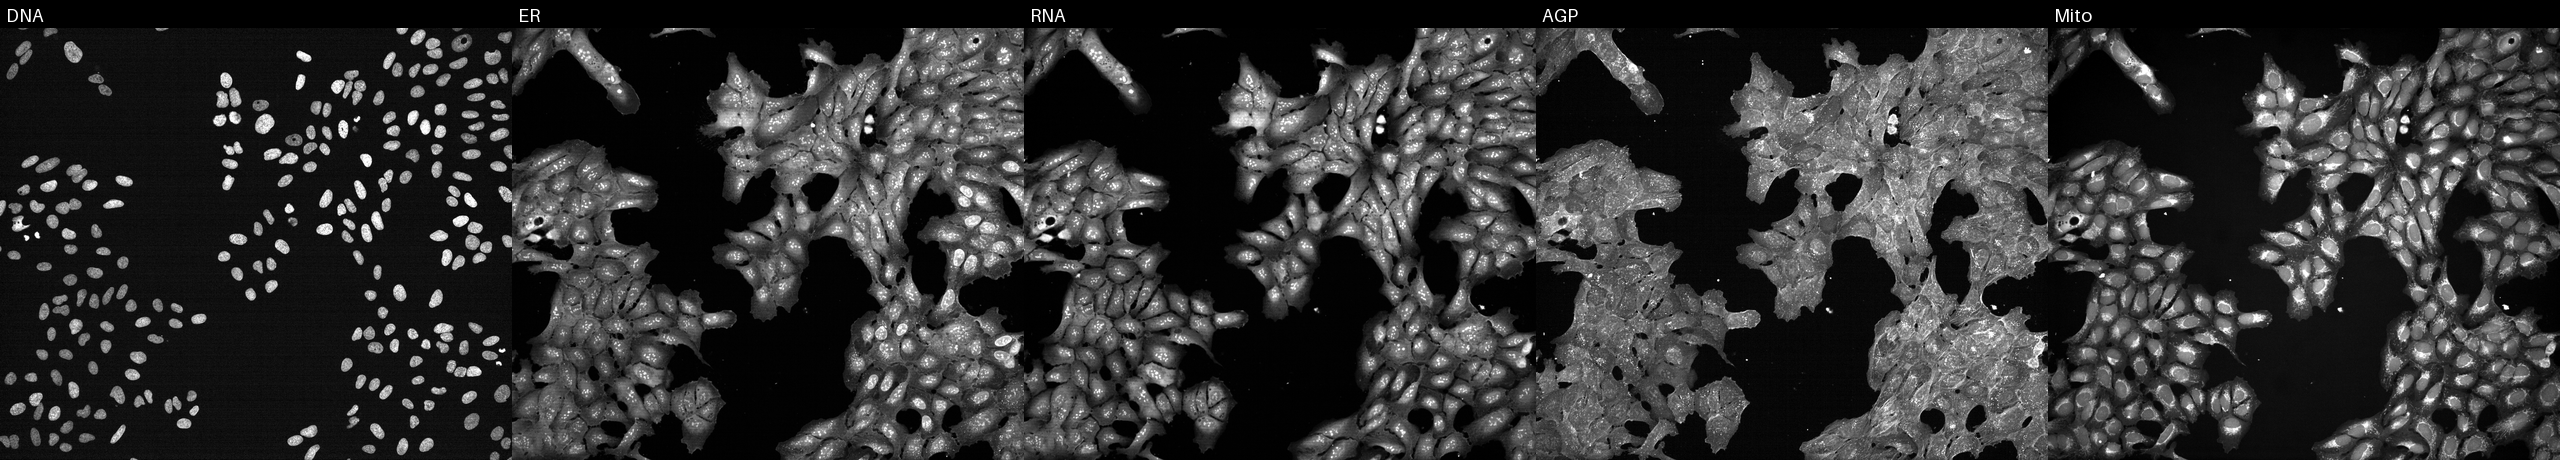
Five-channel Cell Painting image of U2OS cells treated with a small-molecule compound (InChIKey BGVLELSCIHASRV-UHFFFAOYSA-N). Panels show, left to right, Hoechst 33342, concanavalin A, SYTO 14, phalloidin and WGA, MitoTracker.